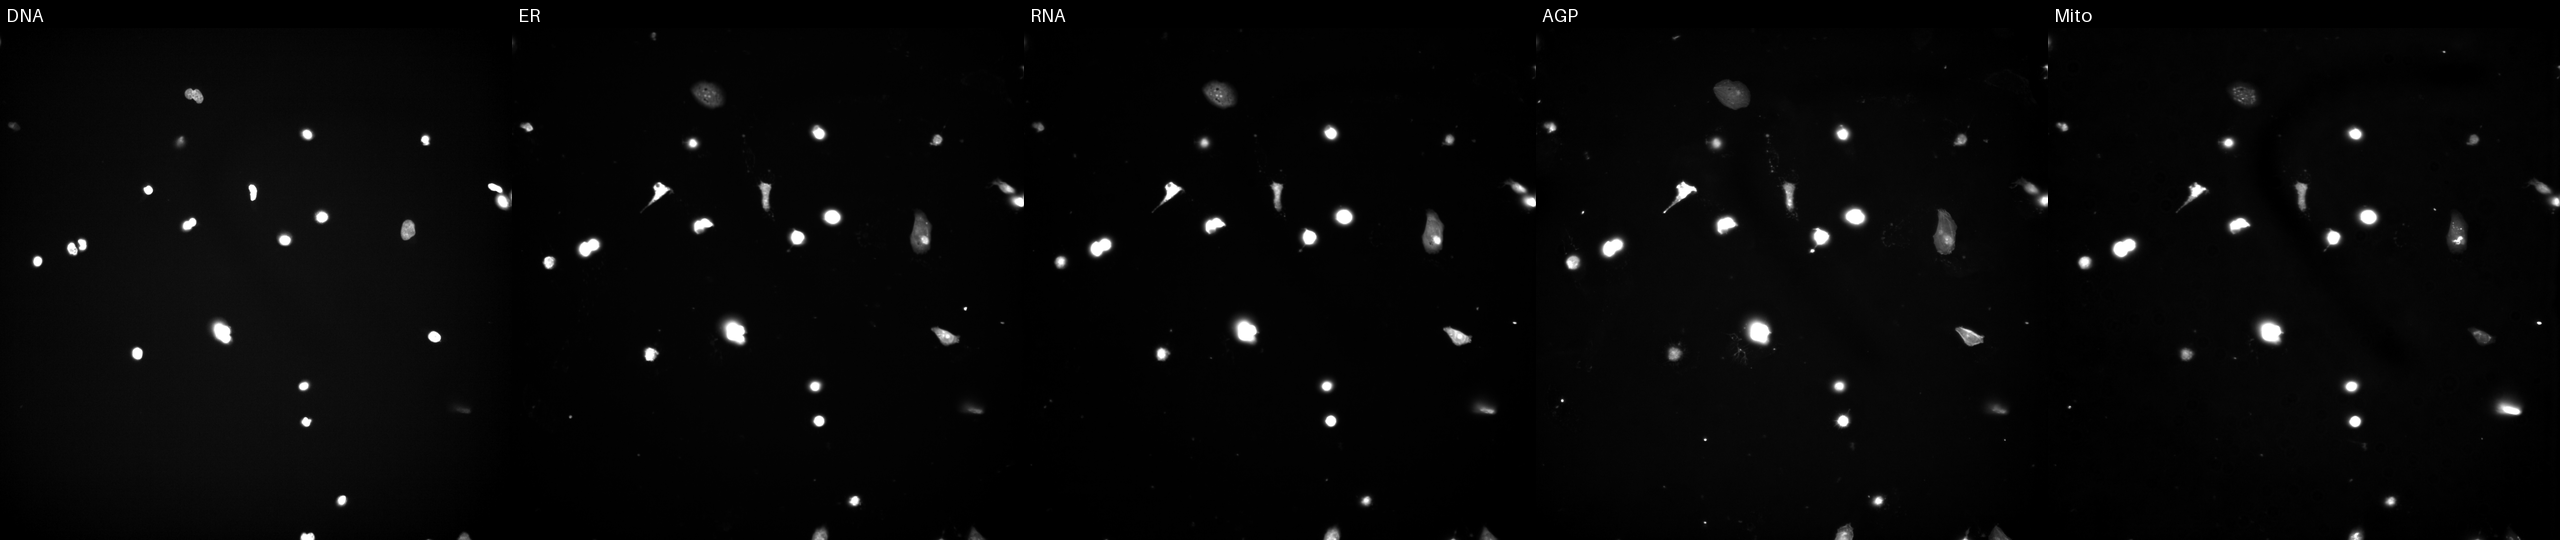
High-content fluorescence microscopy (Cell Painting). Cell line: U2OS. Perturbation: perturbed with a small-molecule compound (InChIKey NQQBNZBOOHHVQP-UHFFFAOYSA-N) (JUMP id JCP2022_060734). From left to right: DNA, ER, RNA, AGP, and Mito.